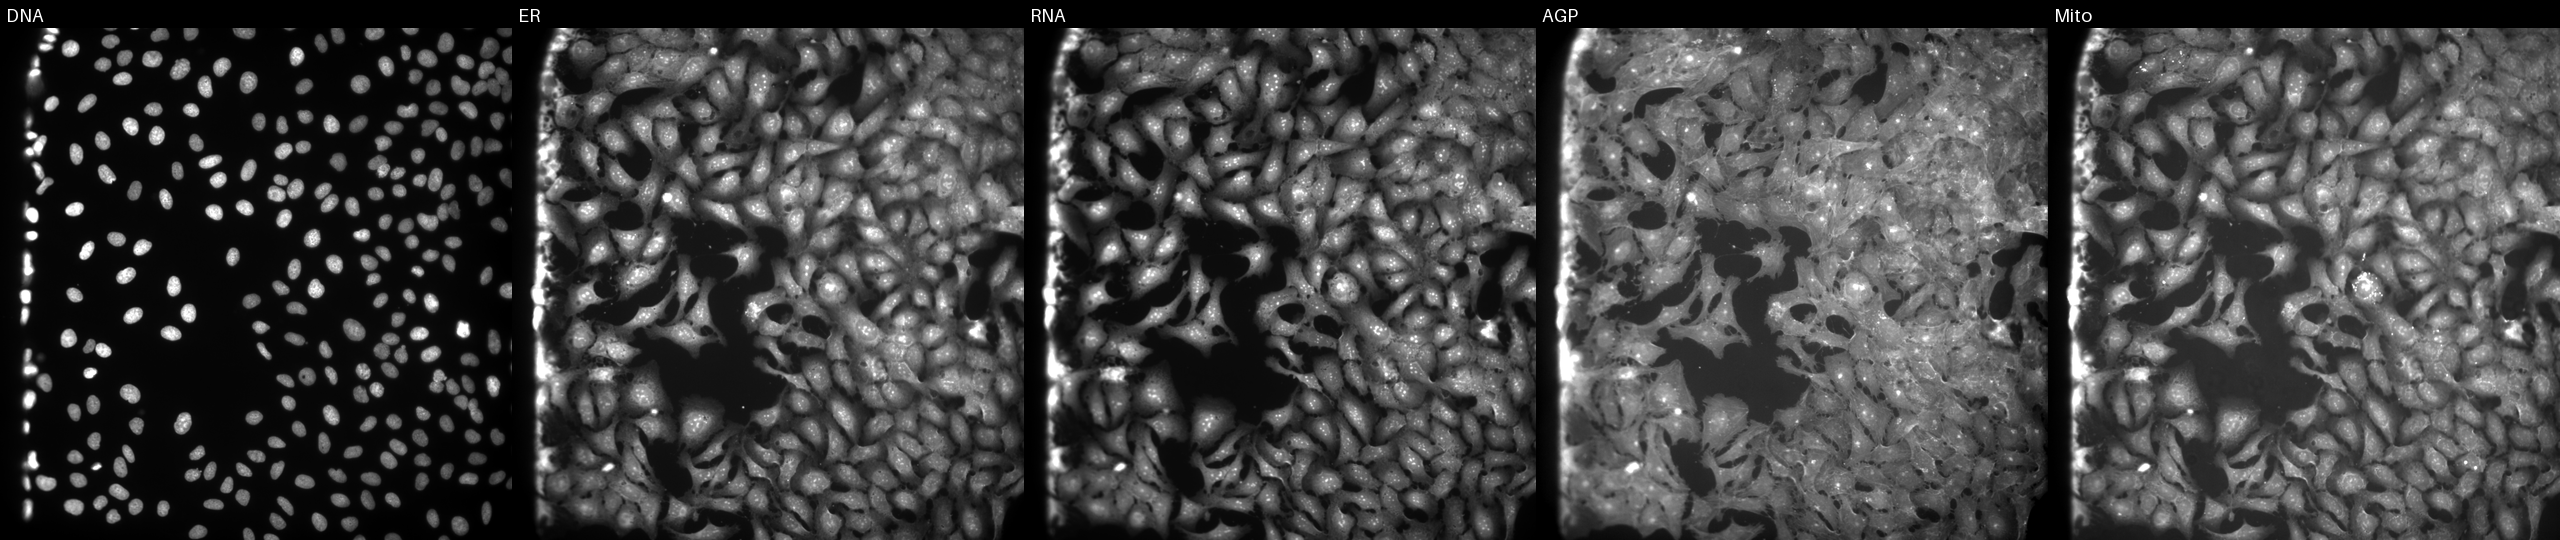
From left to right: DNA (nuclei); ER (endoplasmic reticulum); RNA (nucleoli and cytoplasmic RNA); AGP (actin cytoskeleton, Golgi, and plasma membrane); Mito (mitochondria). U2OS osteosarcoma cells treated with FK-866 (positive-control compound) (JUMP id JCP2022_046054). Cell Painting assay, JUMP-CP dataset.